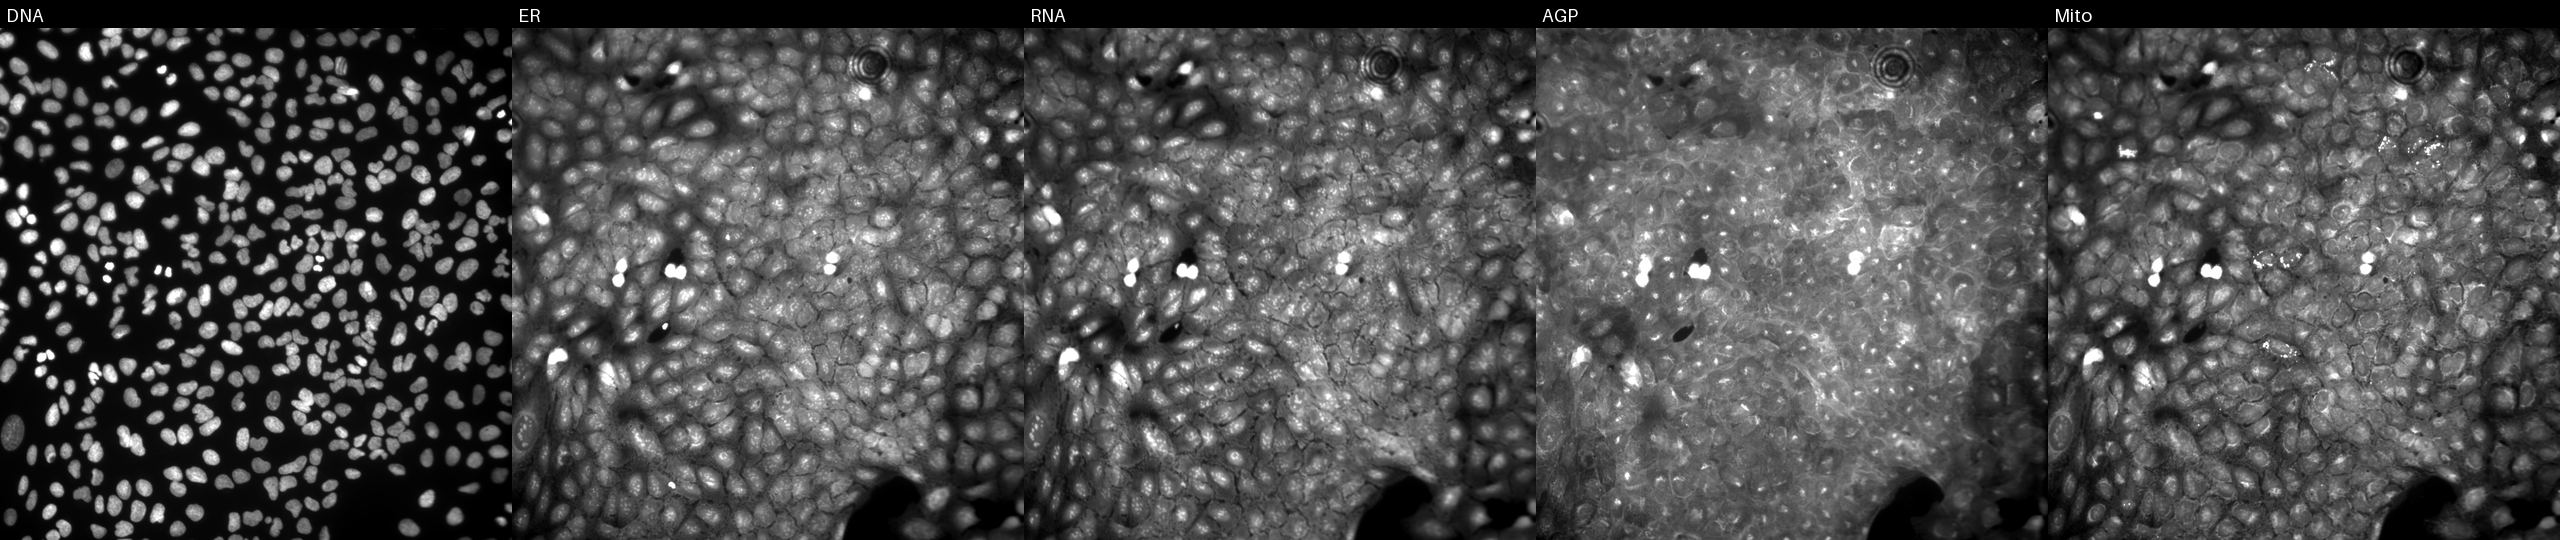
Panels show, left to right, DNA, ER, RNA, AGP, and Mito. U2OS osteosarcoma cells treated with a small-molecule compound. Cell Painting assay, JUMP-CP dataset.